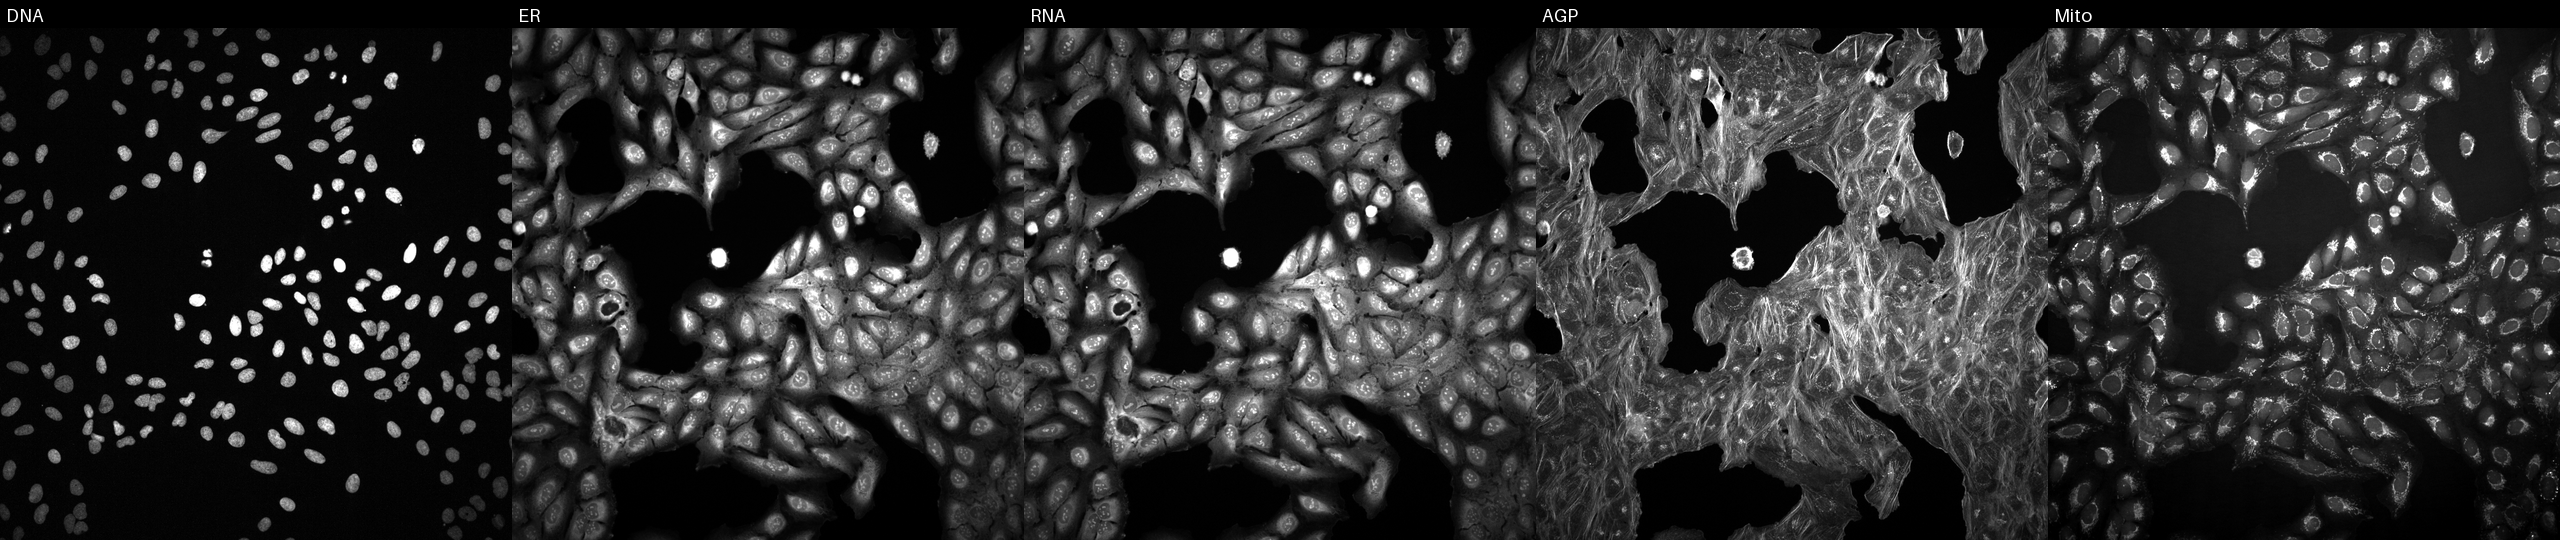
Five-channel Cell Painting image of U2OS cells exposed to a small-molecule compound. The five panels, left to right, show Hoechst 33342, concanavalin A, SYTO 14, phalloidin and WGA, MitoTracker.